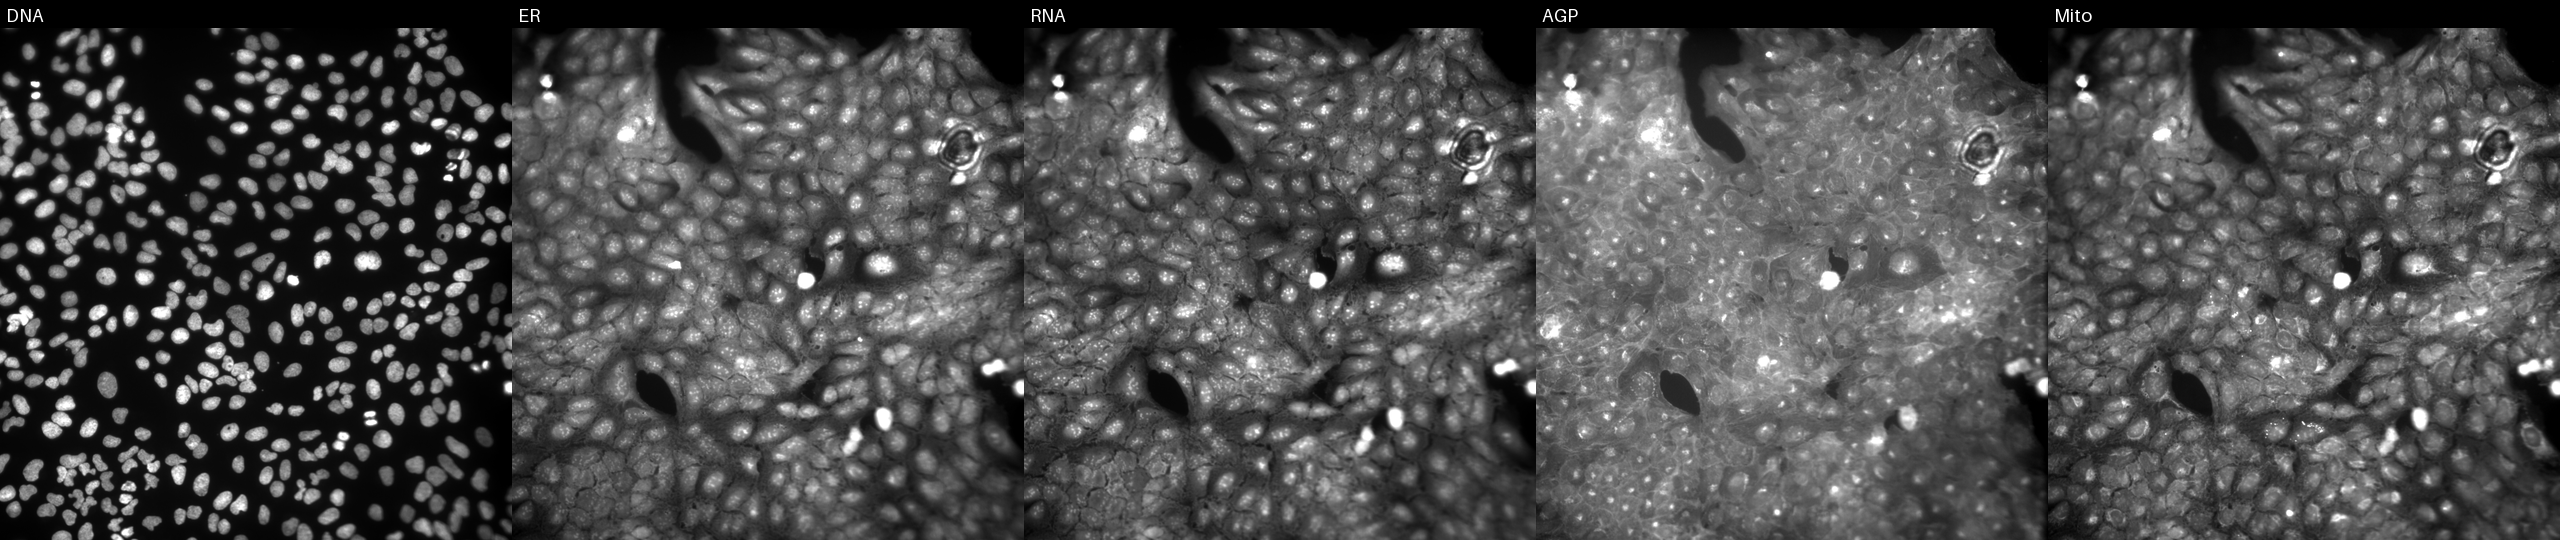
Panels show, left to right, DNA (nuclei); ER (endoplasmic reticulum); RNA (nucleoli and cytoplasmic RNA); AGP (actin cytoskeleton, Golgi, and plasma membrane); Mito (mitochondria). U2OS osteosarcoma cells treated with a small-molecule compound (InChIKey UZIHABIJZKNLSJ-UHFFFAOYSA-N). Cell Painting assay, JUMP-CP dataset.